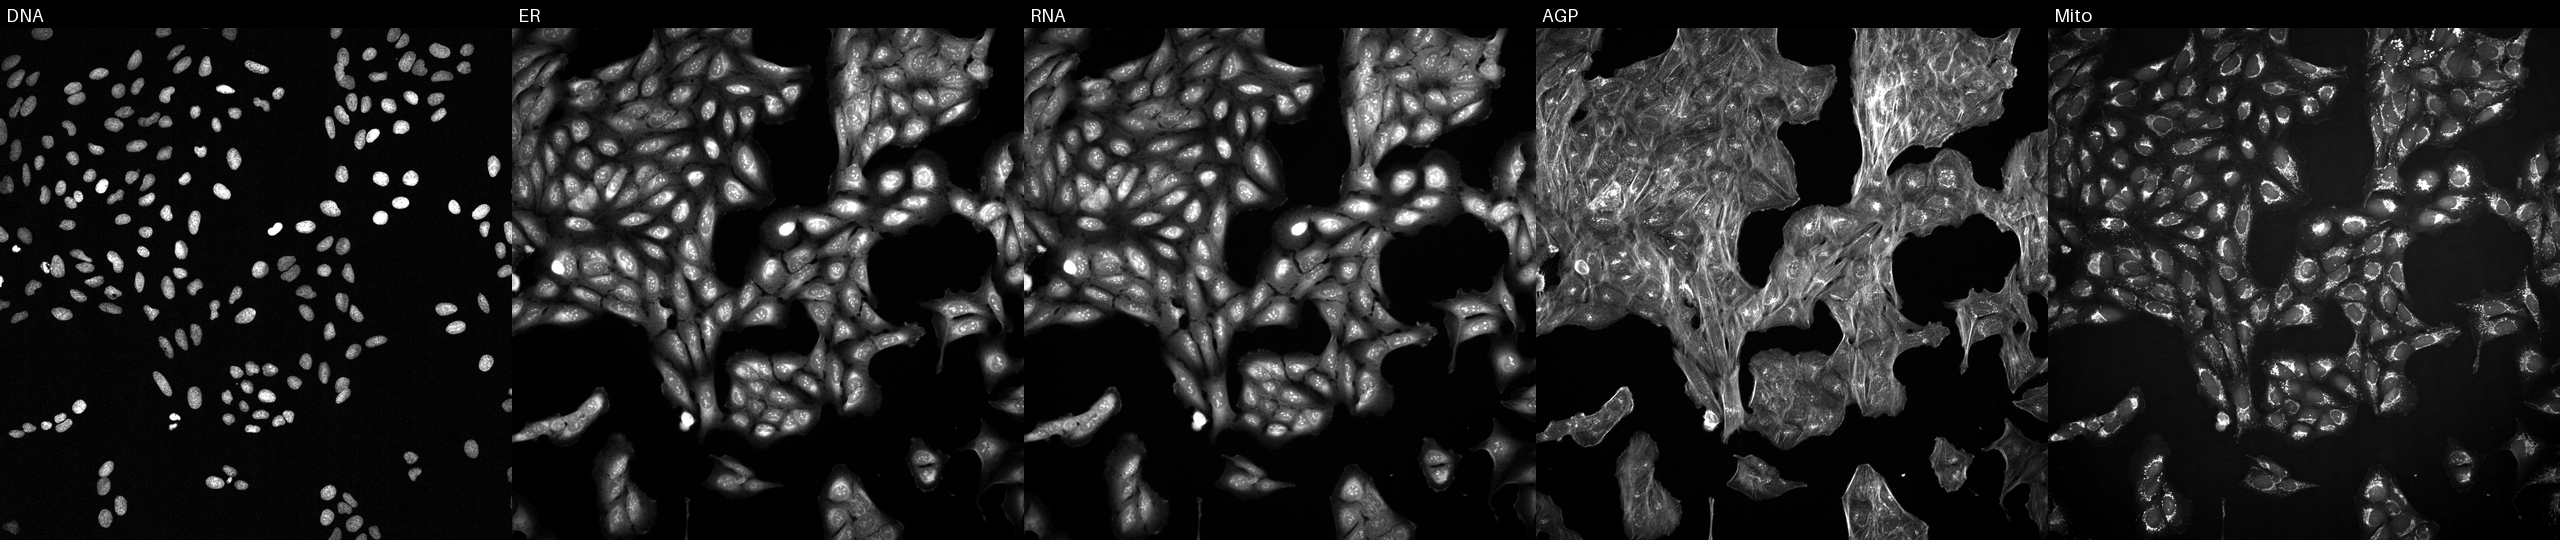
Five-channel Cell Painting image of U2OS cells treated with DMSO vehicle only (negative control) (JUMP id JCP2022_033924). From left to right: DNA, ER, RNA, AGP, and Mito.